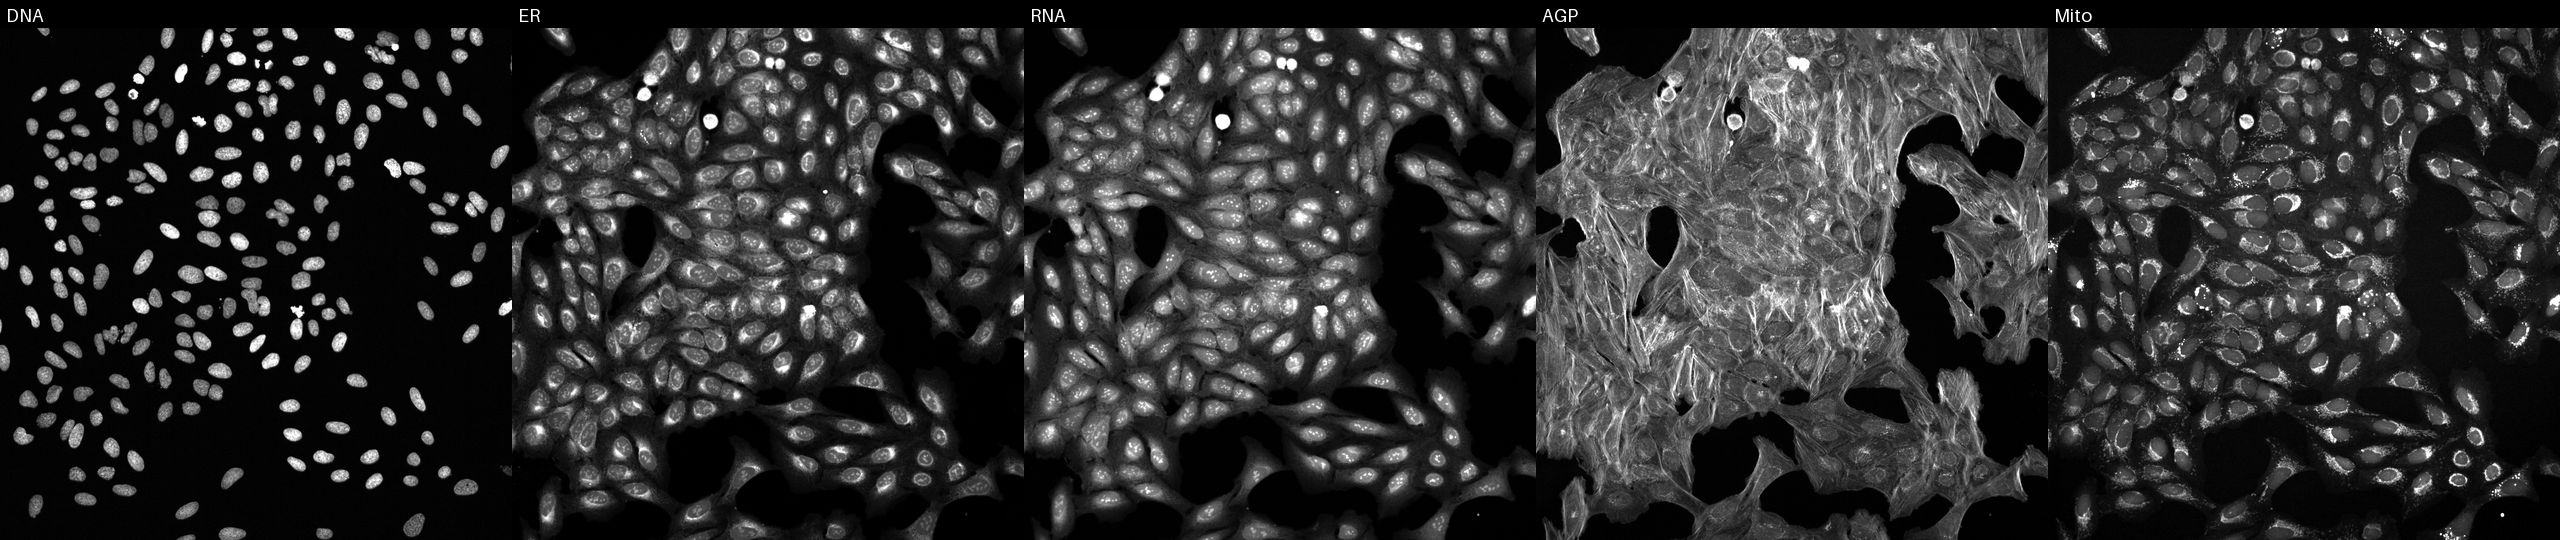
This image strip shows the five Cell Painting channels for a single field of U2OS cells exposed to the positive-control compound quinidine (JUMP id JCP2022_050797). The five panels, left to right, show DNA (nuclei); ER (endoplasmic reticulum); RNA (nucleoli and cytoplasmic RNA); AGP (actin cytoskeleton, Golgi, and plasma membrane); Mito (mitochondria).